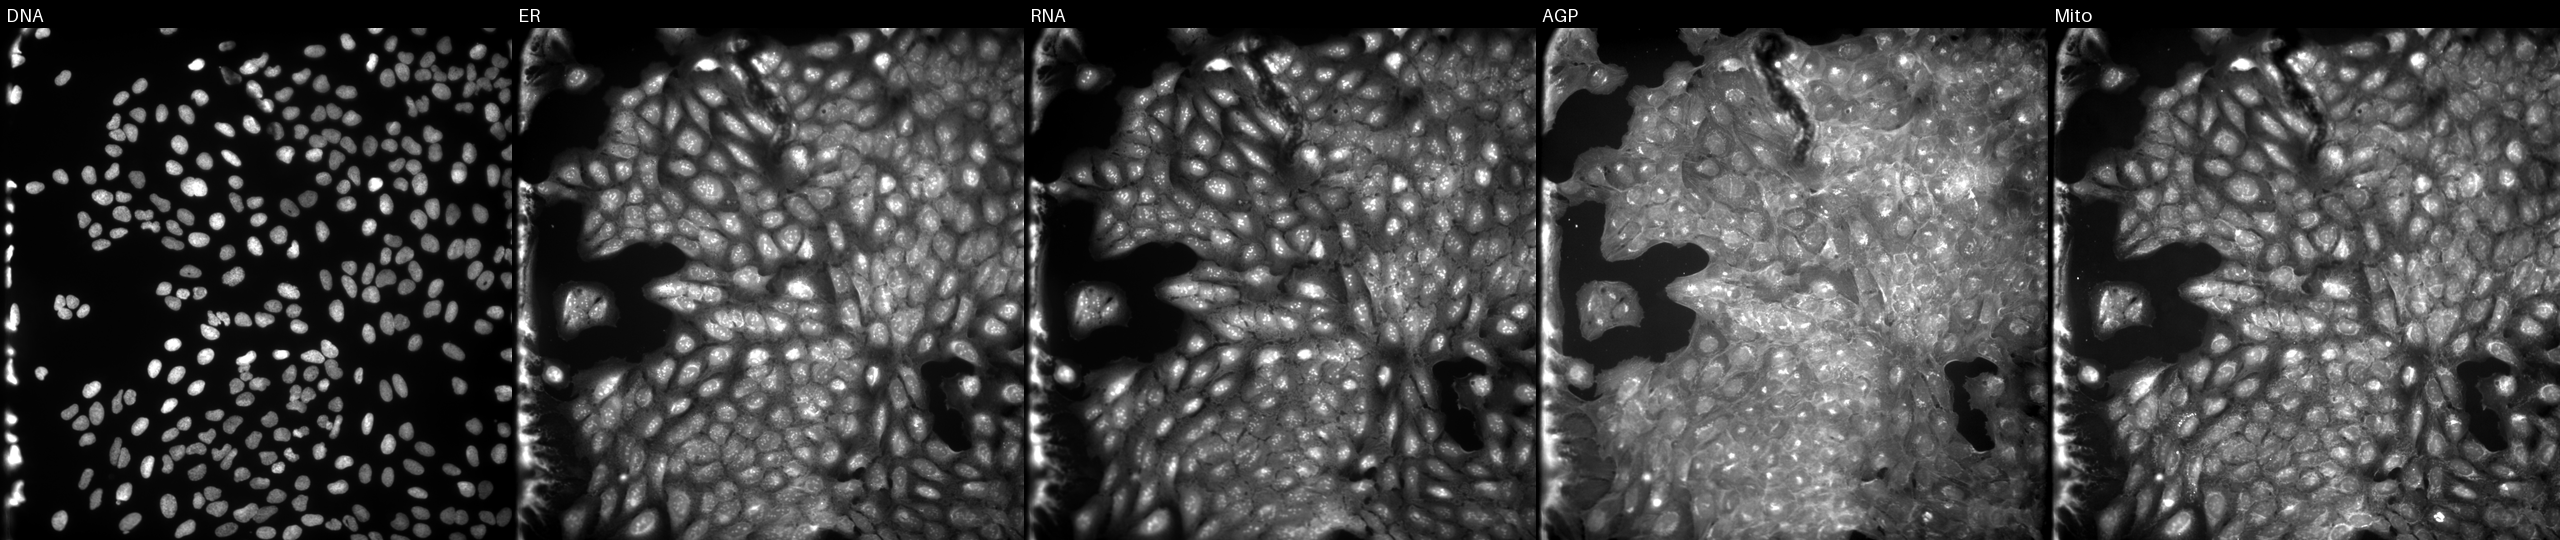
This image strip shows the five Cell Painting channels for a single field of U2OS cells exposed to a small-molecule compound (InChIKey GYVMVMXZFZYJNG-UHFFFAOYSA-N). From left to right: DNA, ER, RNA, AGP, and Mito.